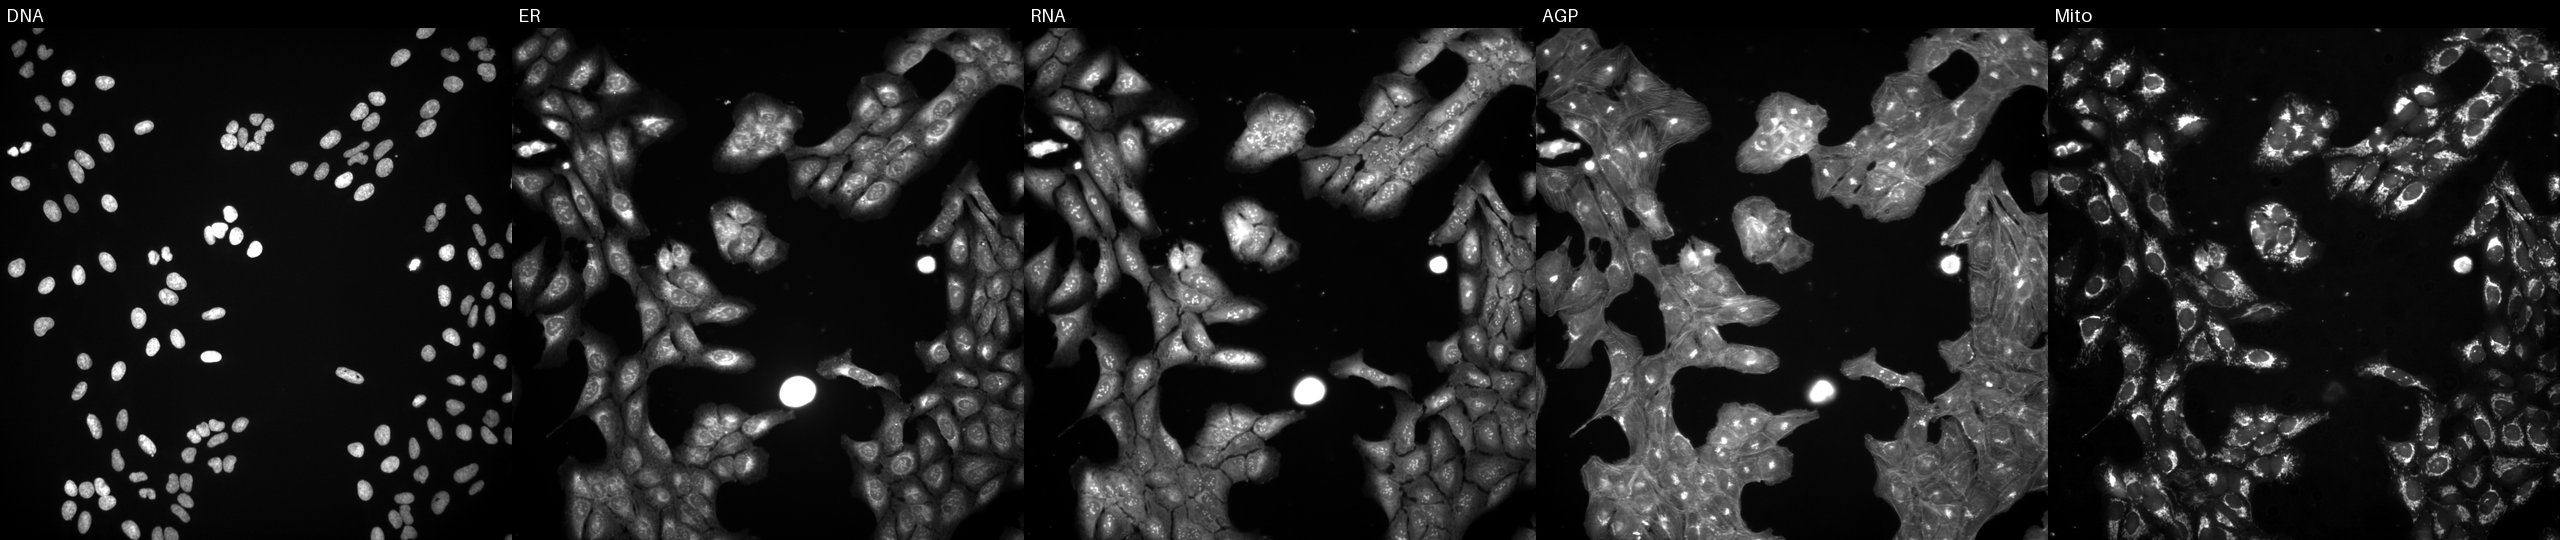
This image strip shows the five Cell Painting channels for a single field of U2OS cells perturbed with a small-molecule compound (JUMP id JCP2022_071464). Channels (left→right): DNA, ER, RNA, AGP, and Mito. Source 3, plate BR5867b3, well G16.